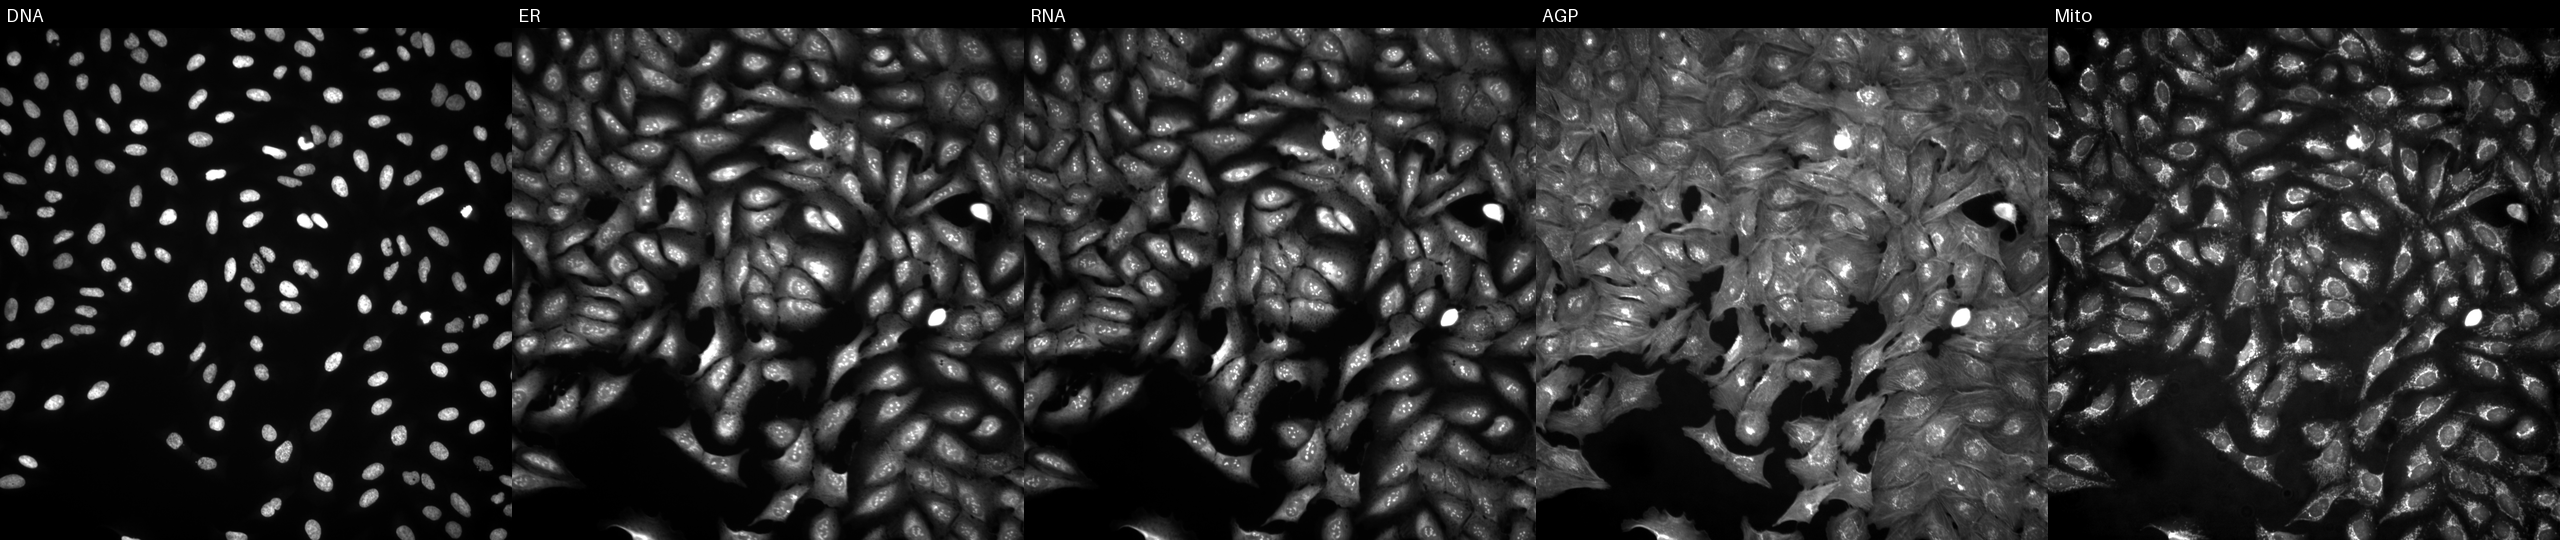
U2OS cells, Cell Painting assay, overexpressing RNF40 via ORF transduction. Channels (left→right): DNA (nuclei); ER (endoplasmic reticulum); RNA (nucleoli and cytoplasmic RNA); AGP (actin cytoskeleton, Golgi, and plasma membrane); Mito (mitochondria). Each panel is percentile-stretched 16-bit fluorescence. Source 4, plate BR00124784, well A05.